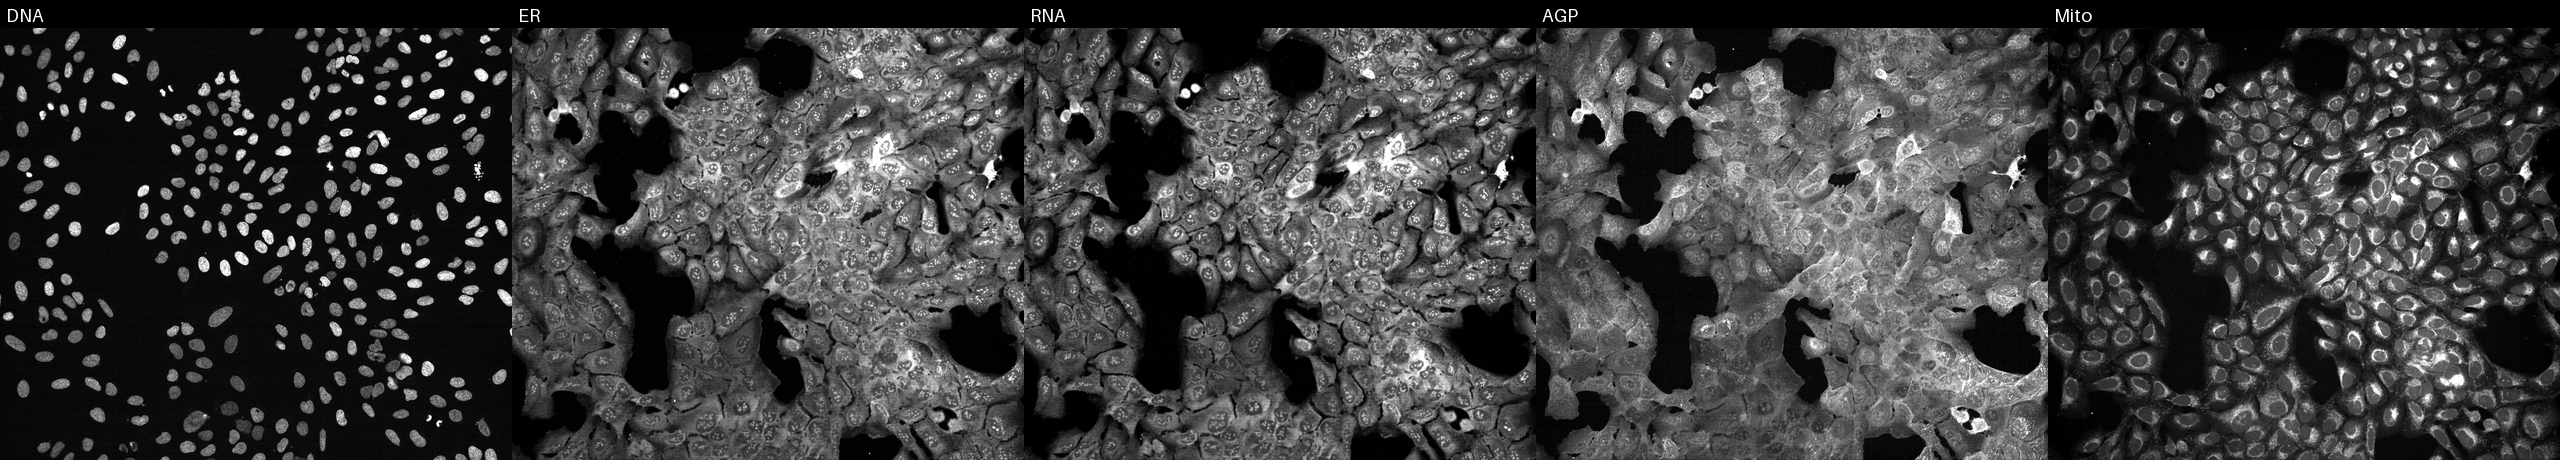
JUMP Cell Painting — CRISPR plate. U2OS cells CRISPR-edited to disrupt GSPT2. Channels (left→right): DNA, ER, RNA, AGP, and Mito.